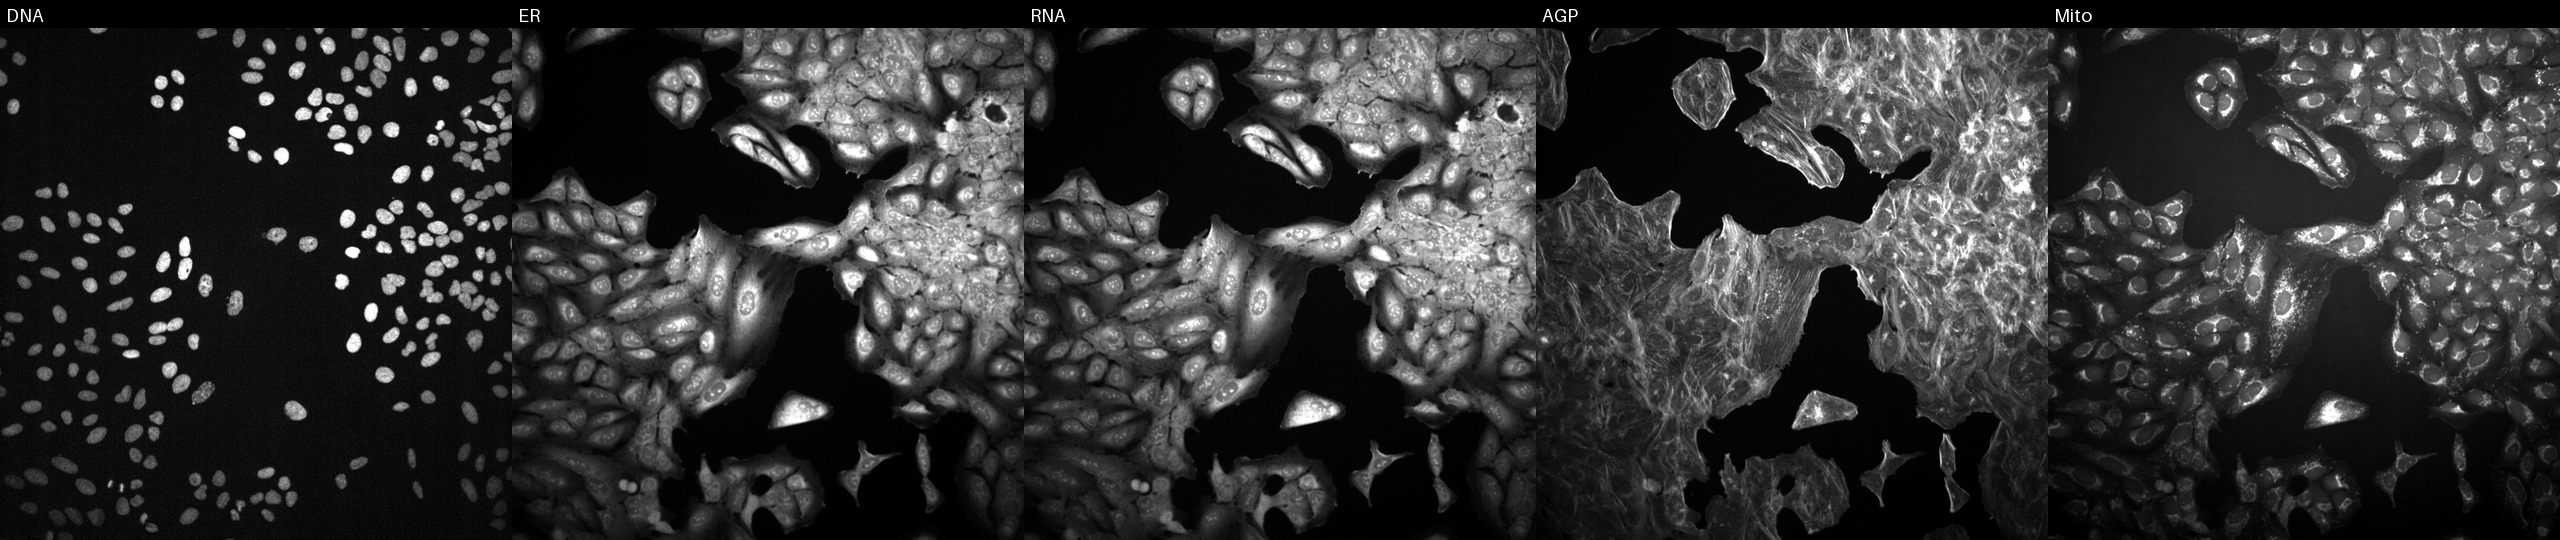
JUMP Cell Painting — TARGET2 plate. U2OS cells exposed to DMSO alone as a negative control. Panels show, left to right, Hoechst 33342, concanavalin A, SYTO 14, phalloidin and WGA, MitoTracker. Source 2, plate 1053597936, well M10.